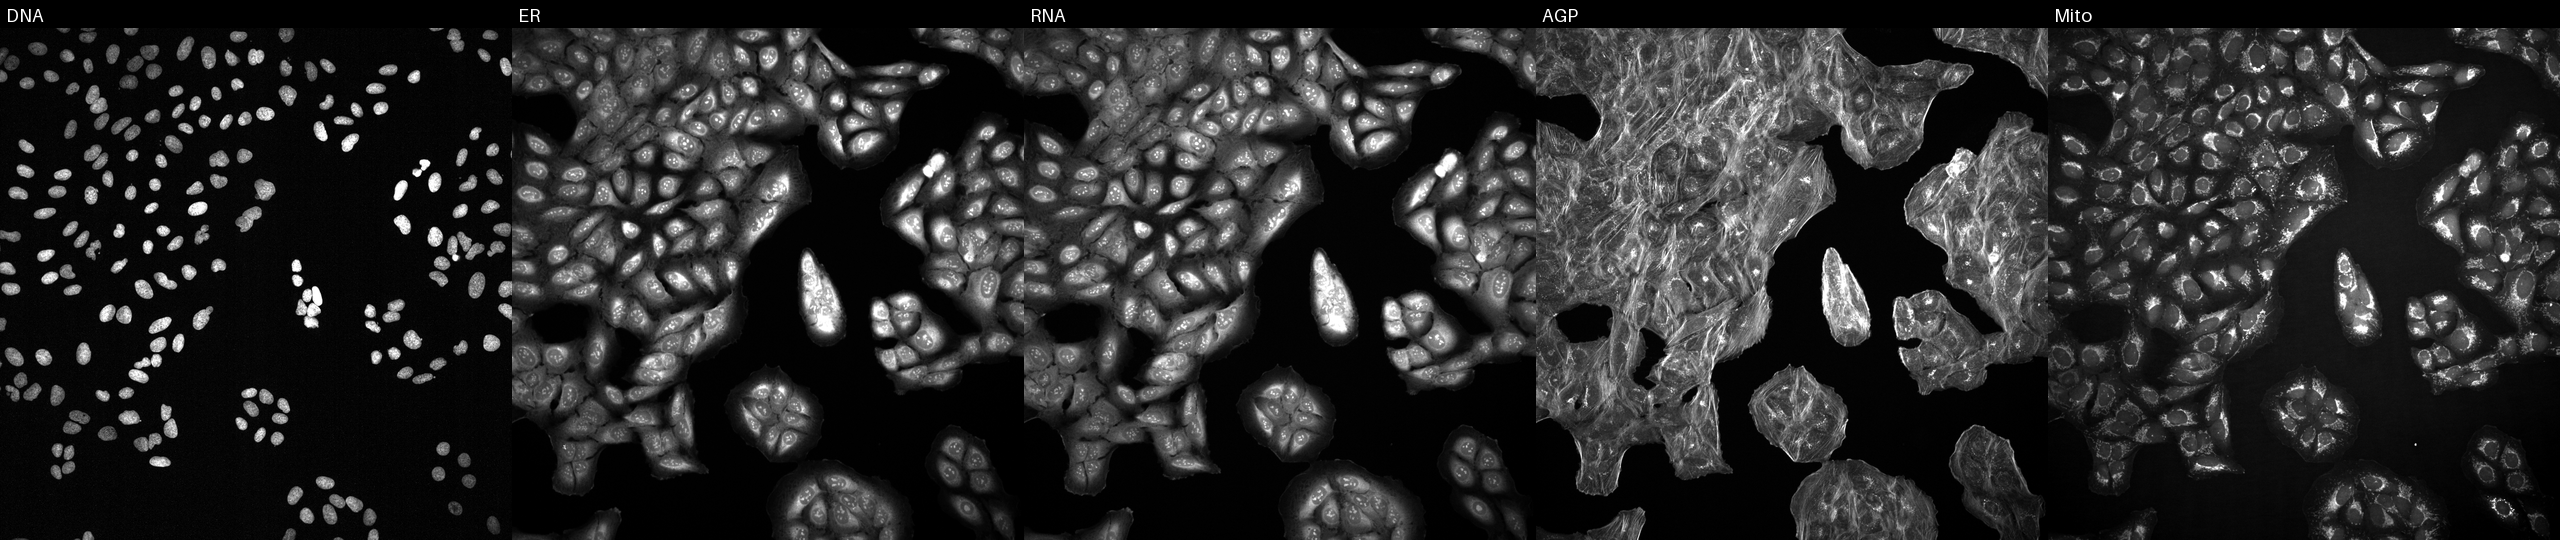
Channels (left→right): Hoechst 33342, concanavalin A, SYTO 14, phalloidin and WGA, MitoTracker. U2OS osteosarcoma cells with an unidentified perturbation (not annotated in JUMP metadata). Cell Painting assay, JUMP-CP dataset. Source 2, plate 1053601756, well P14.